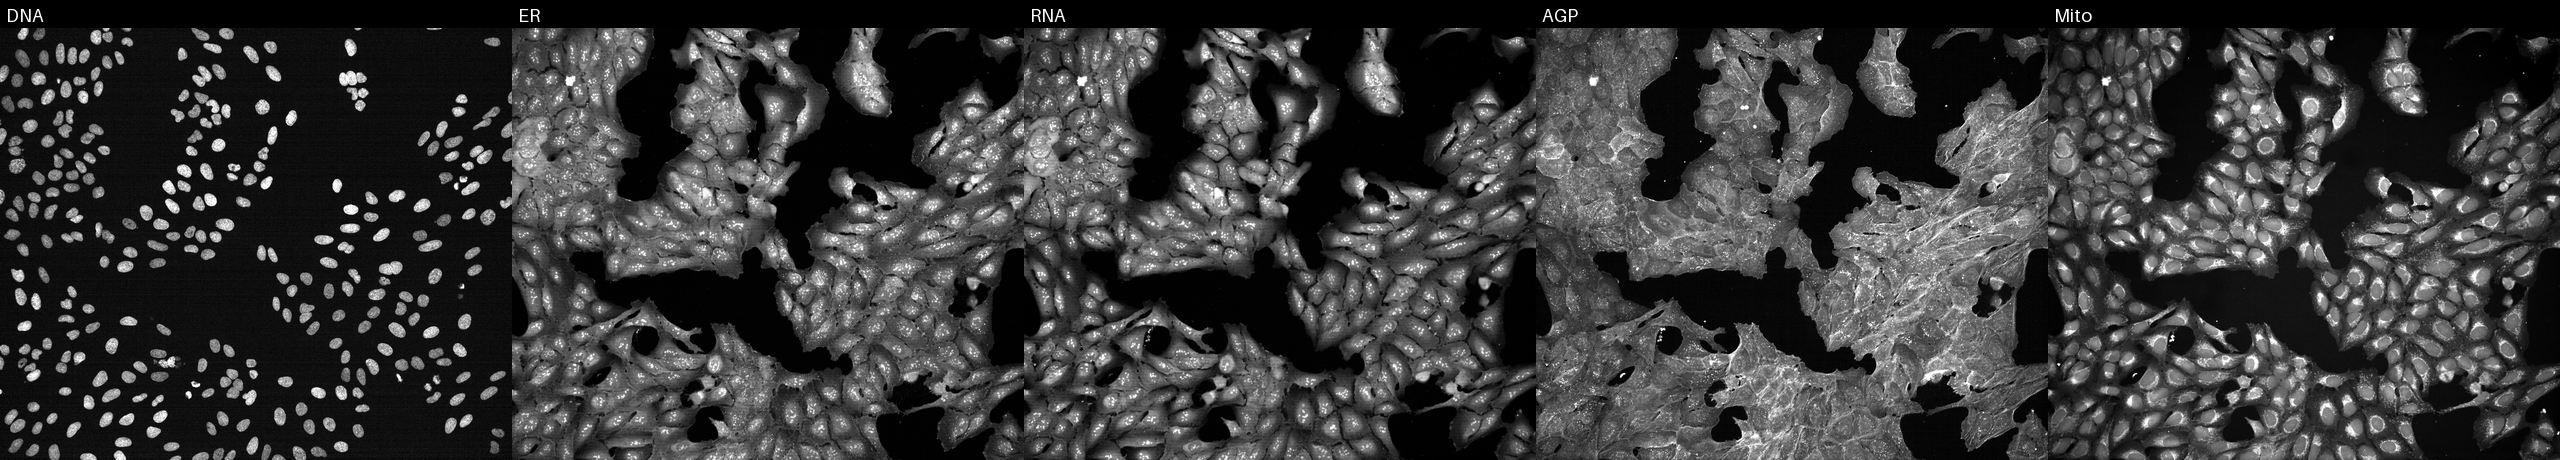
This image strip shows the five Cell Painting channels for a single field of U2OS cells treated with DMSO vehicle only (negative control) (JUMP id JCP2022_033924). Panels show, left to right, DNA (nuclei); ER (endoplasmic reticulum); RNA (nucleoli and cytoplasmic RNA); AGP (actin cytoskeleton, Golgi, and plasma membrane); Mito (mitochondria). Source 7, plate CP2-SC1-25, well C09.